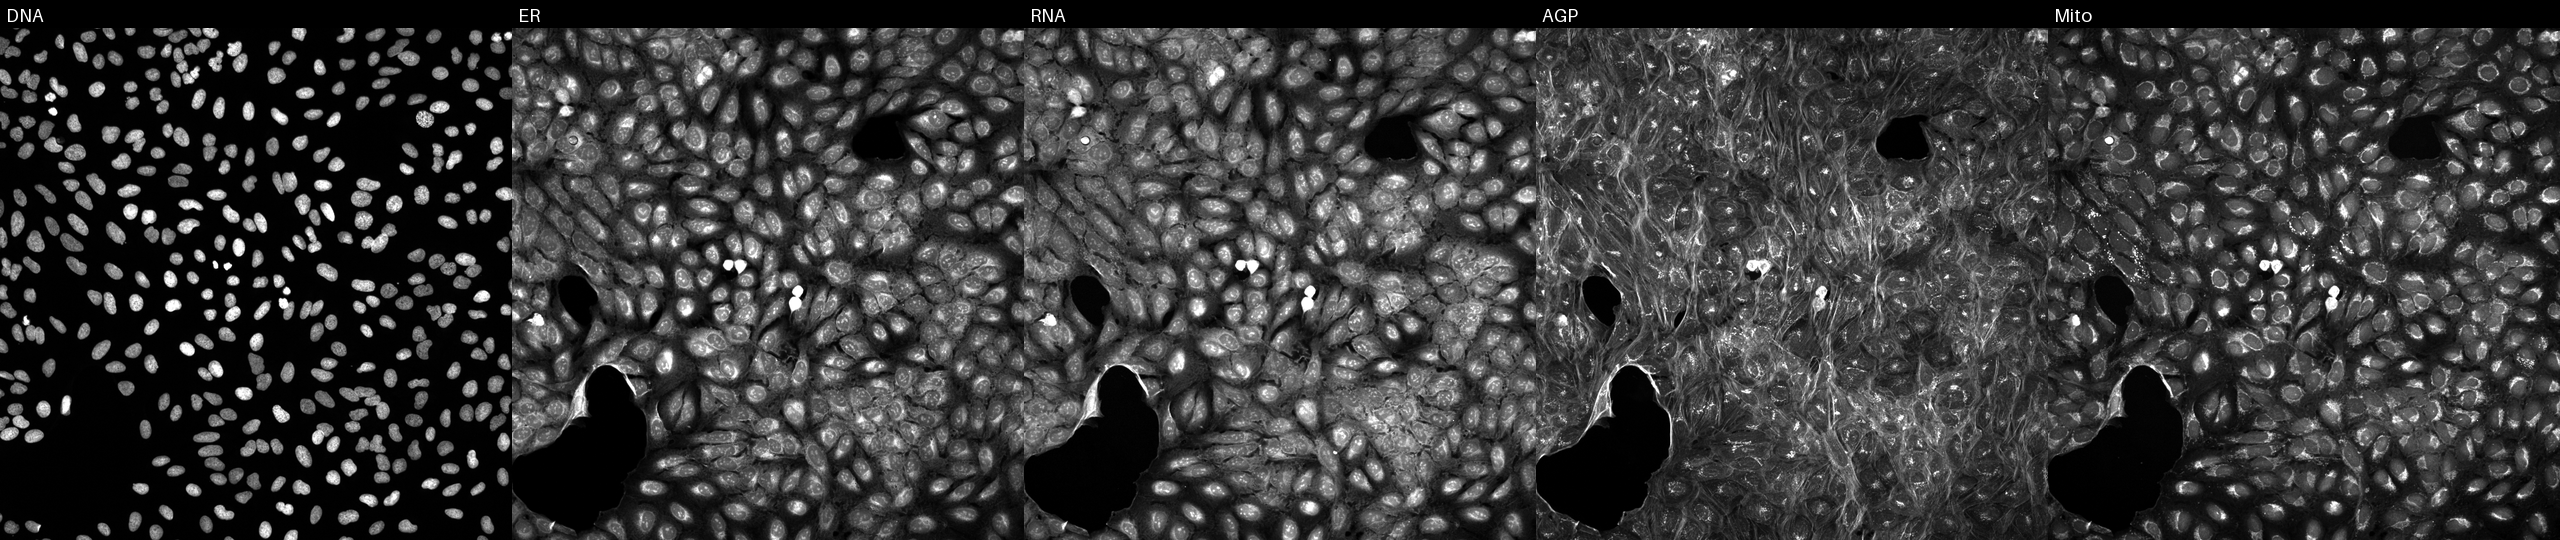
High-content fluorescence microscopy (Cell Painting). Cell line: U2OS. Perturbation: exposed to a small-molecule compound (InChIKey IYAYHZZWYNXHEQ-UHFFFAOYSA-N) (JUMP id JCP2022_038096). Channels (left→right): Hoechst 33342, concanavalin A, SYTO 14, phalloidin and WGA, MitoTracker.